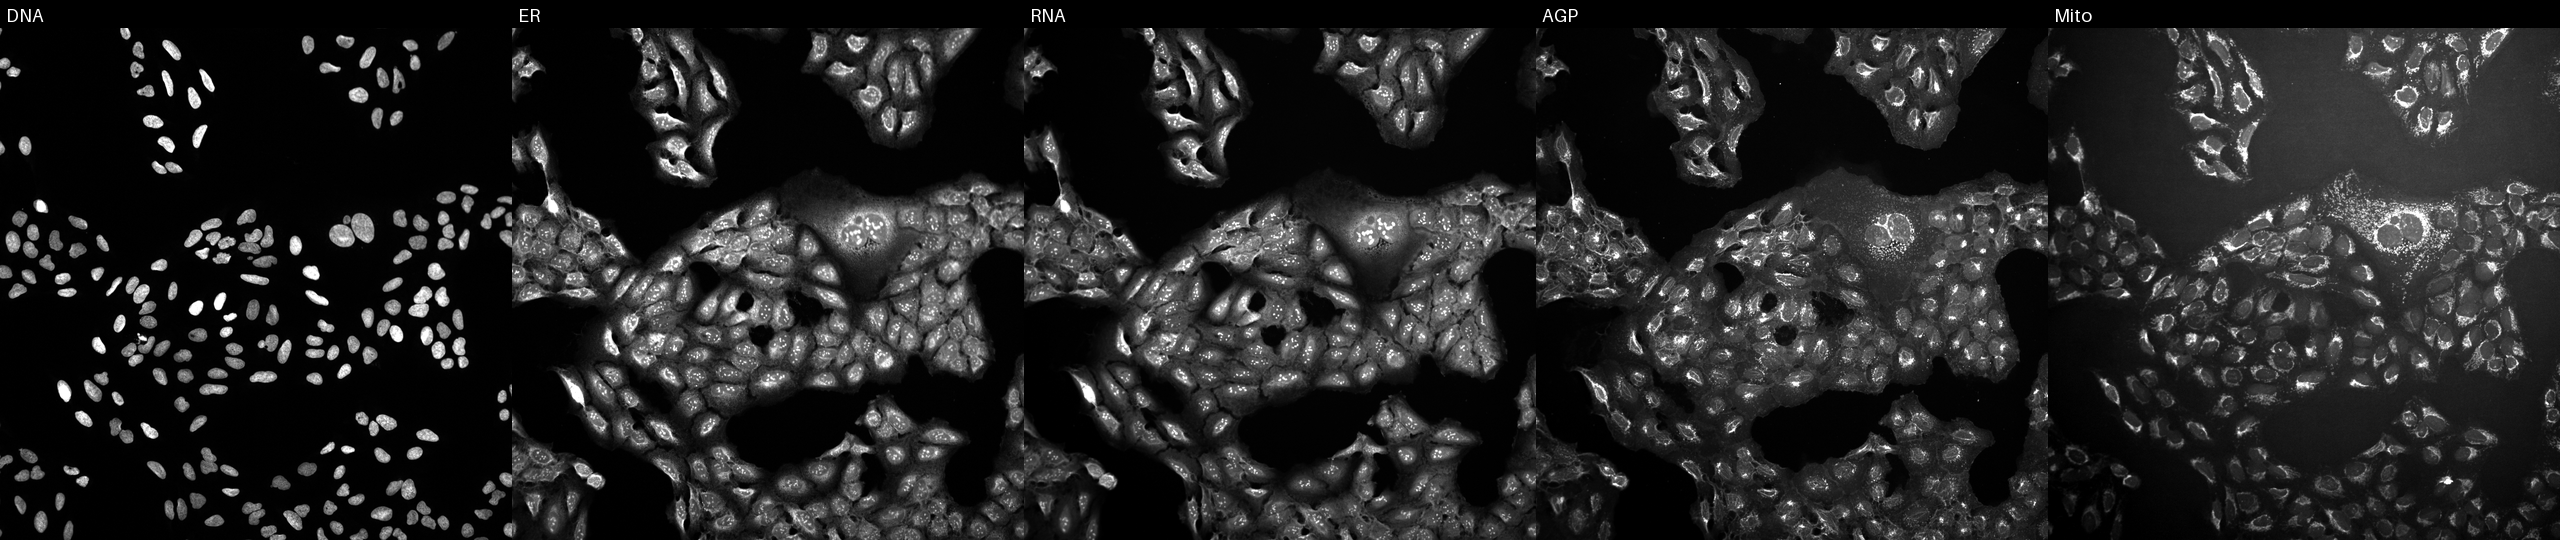
This image strip shows the five Cell Painting channels for a single field of U2OS cells treated with DMSO vehicle only (negative control) (JUMP id JCP2022_033924). From left to right: Hoechst 33342, concanavalin A, SYTO 14, phalloidin and WGA, MitoTracker. Source 10, plate Dest210803-153958, well C16.